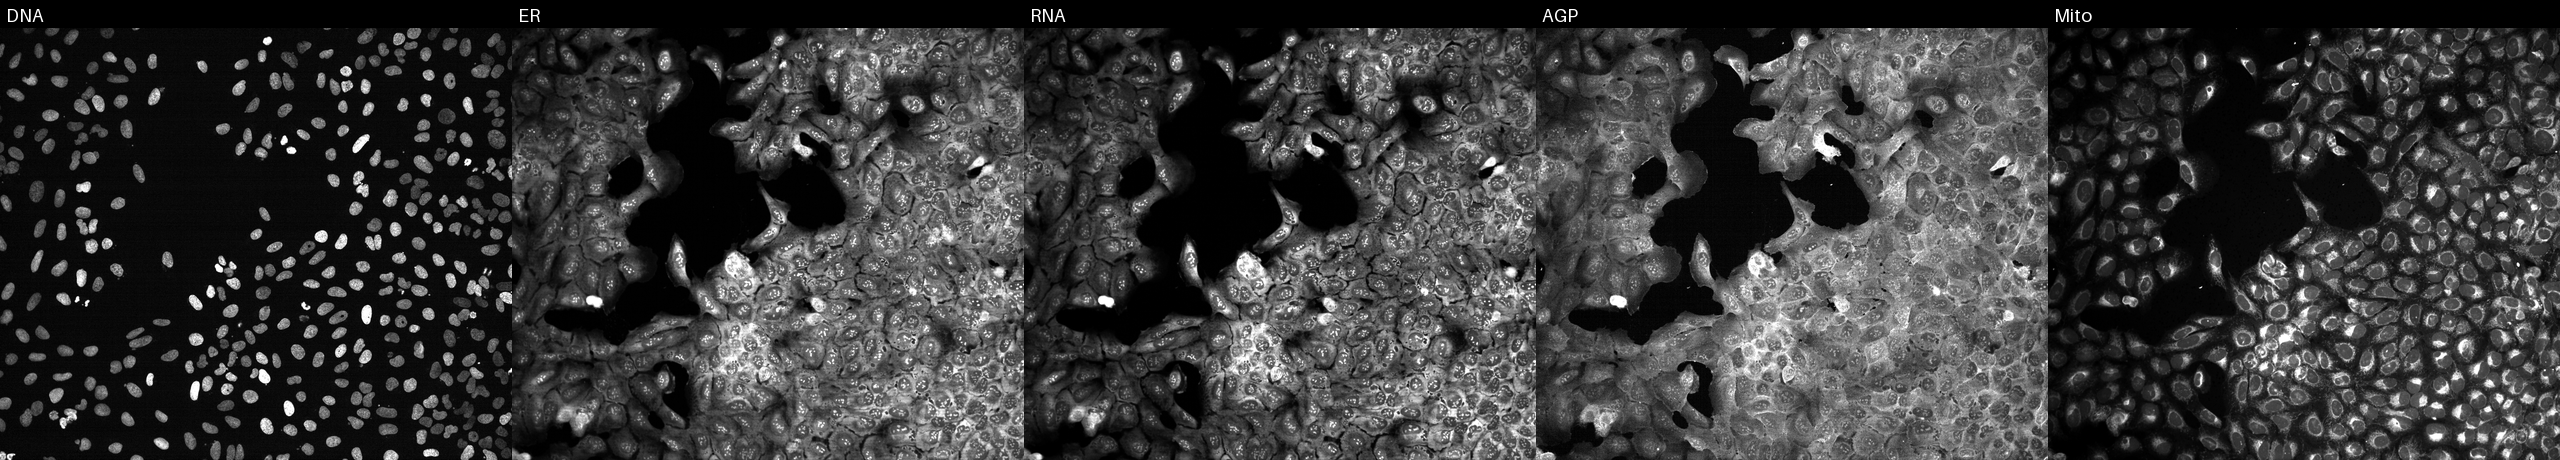
JUMP Cell Painting — CRISPR plate. U2OS cells with BAG1 knocked out by CRISPR. The five panels, left to right, show Hoechst 33342, concanavalin A, SYTO 14, phalloidin and WGA, MitoTracker.